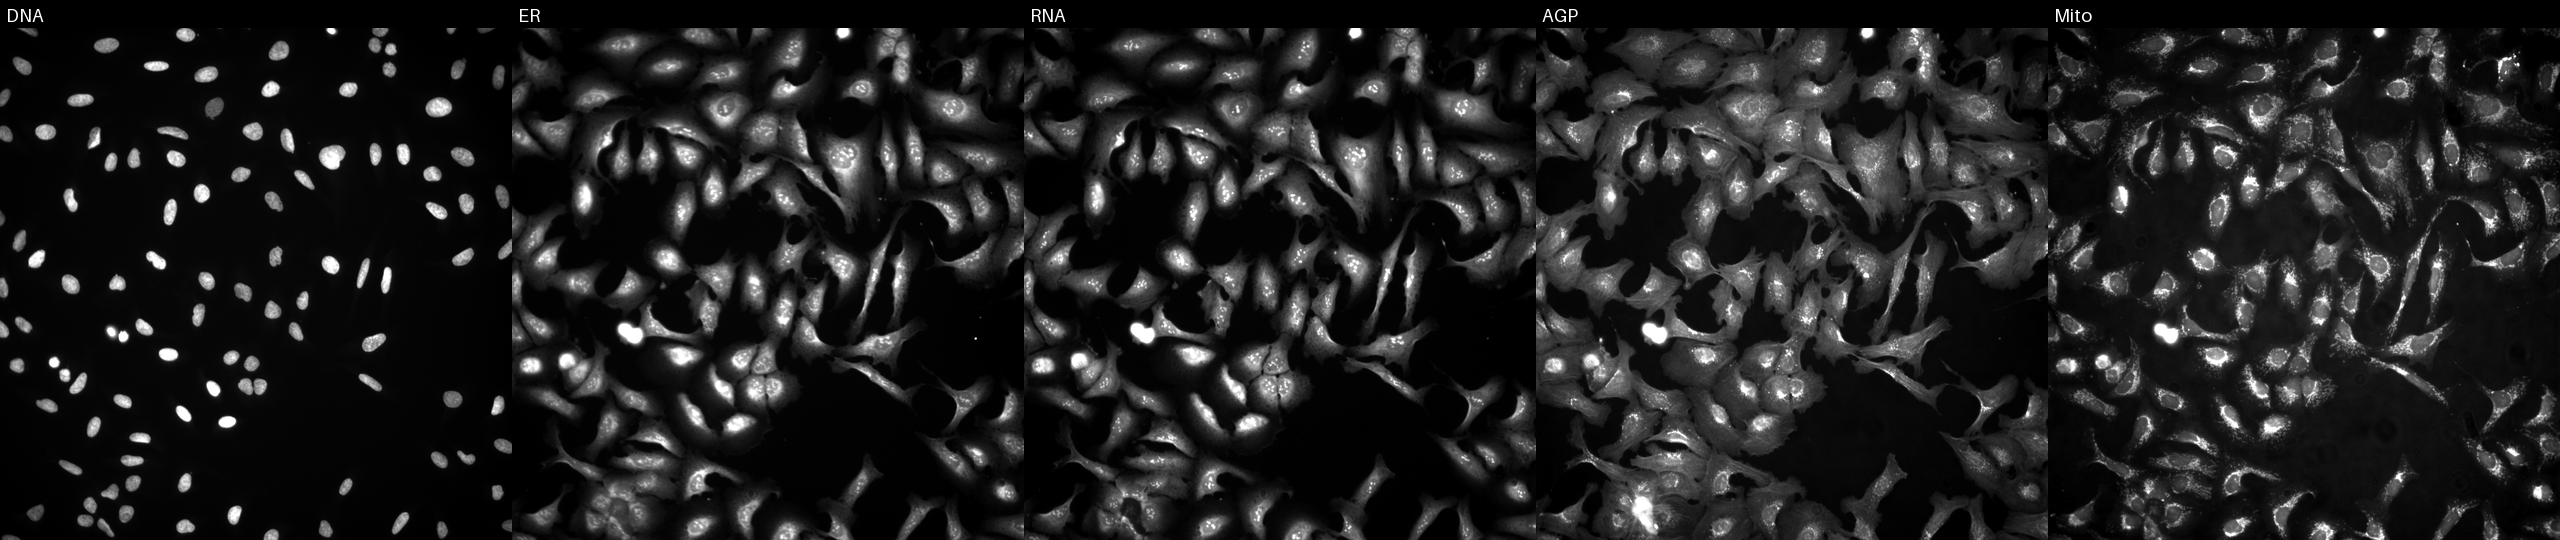
This image strip shows the five Cell Painting channels for a single field of U2OS cells transduced with an ORF construct for ERICH6. The five panels, left to right, show Hoechst 33342, concanavalin A, SYTO 14, phalloidin and WGA, MitoTracker.